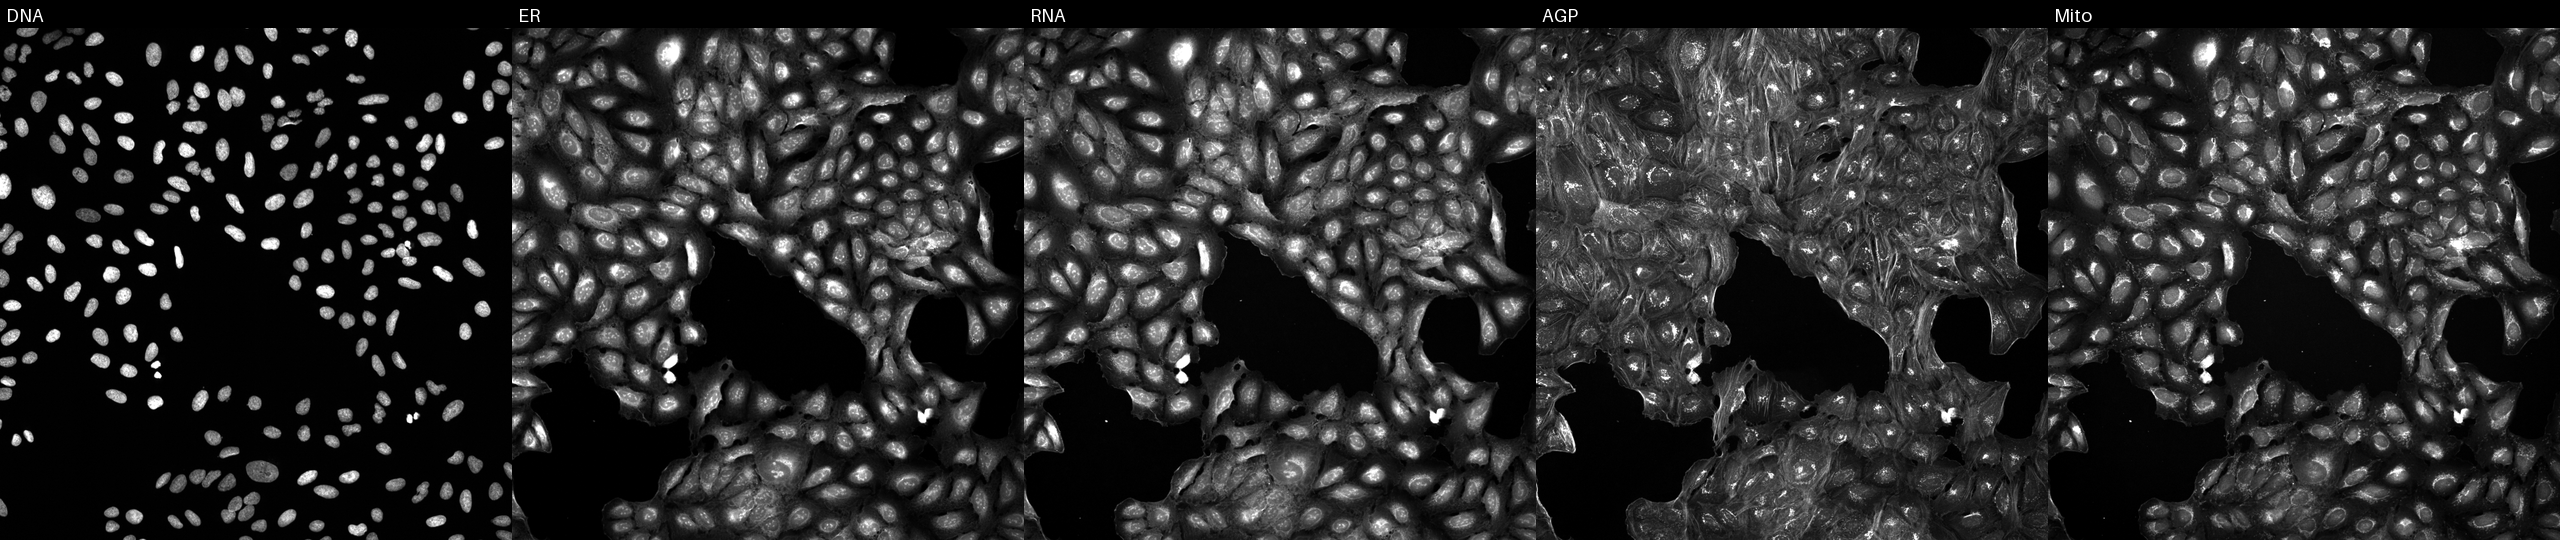
U2OS cells, Cell Painting assay, perturbed with a small-molecule compound (InChIKey ZUBCOPPTRLYBPZ-UHFFFAOYSA-N). Channels (left→right): DNA (nuclei); ER (endoplasmic reticulum); RNA (nucleoli and cytoplasmic RNA); AGP (actin cytoskeleton, Golgi, and plasma membrane); Mito (mitochondria). Each panel is percentile-stretched 16-bit fluorescence.